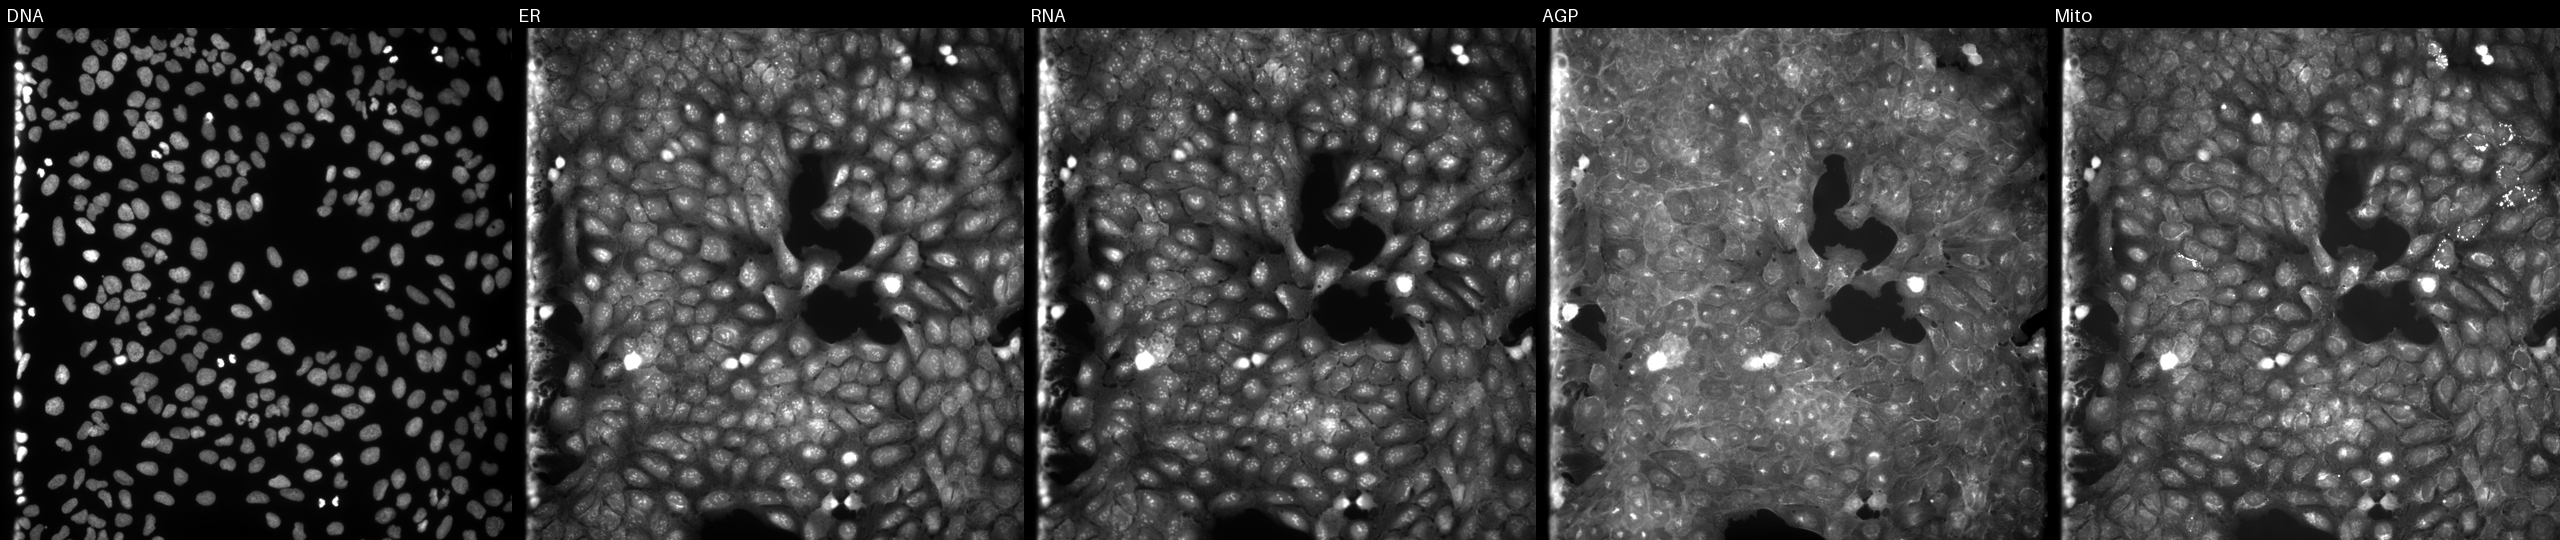
This image strip shows the five Cell Painting channels for a single field of U2OS cells perturbed with a small-molecule compound (InChIKey QUIRACCDAZCGGN-UHFFFAOYSA-N). From left to right: DNA, ER, RNA, AGP, and Mito. Source 9, plate GR00003382, well K13.